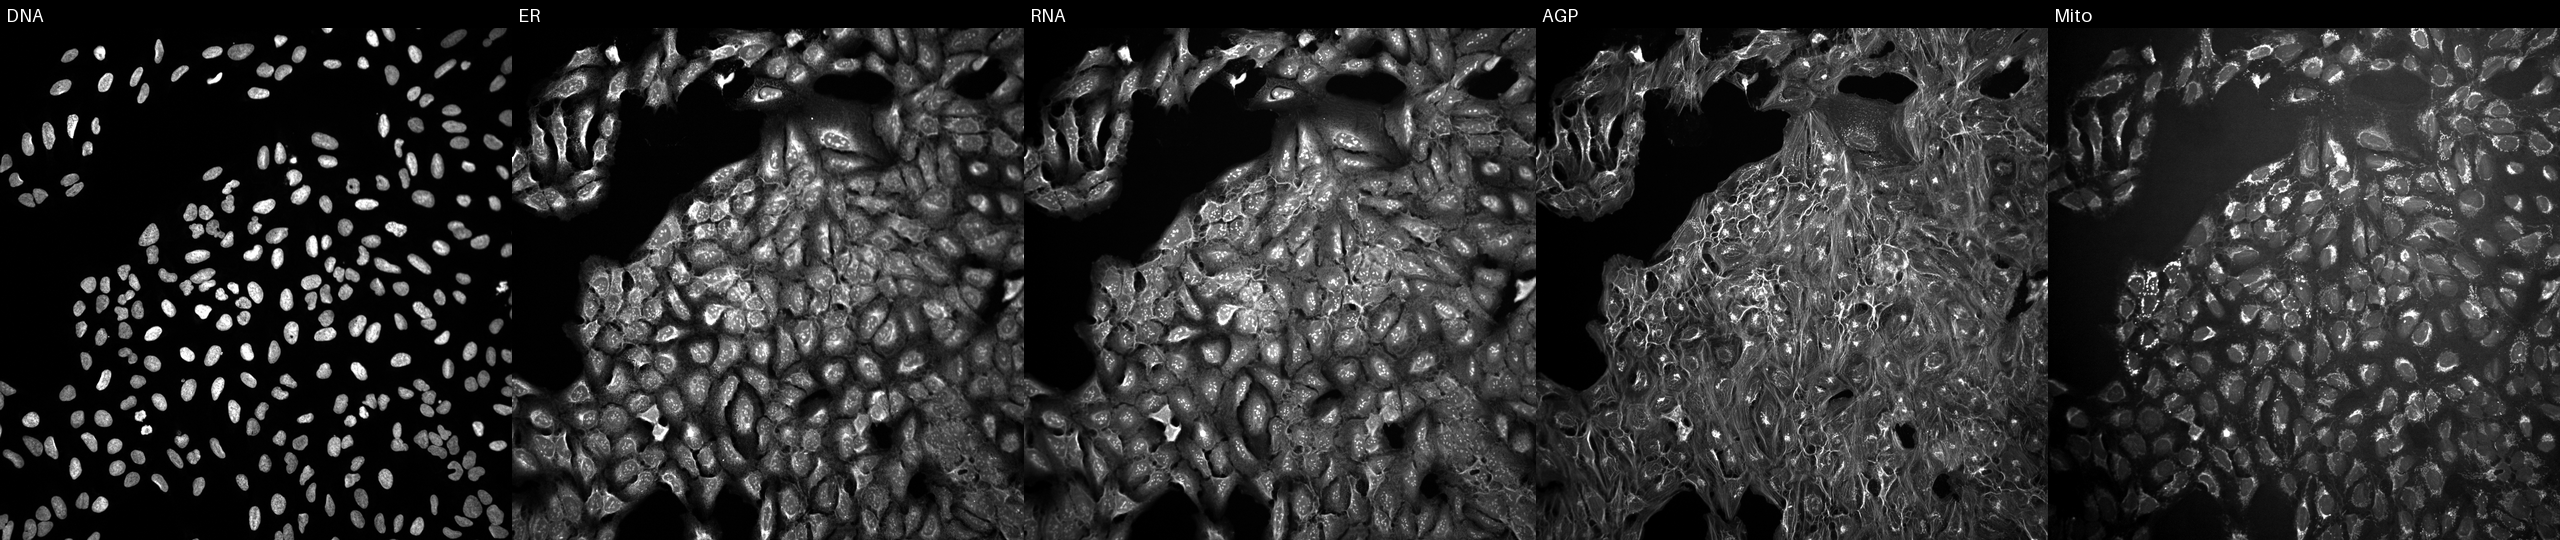
JUMP Cell Painting — COMPOUND plate. U2OS cells perturbed with a small-molecule compound (InChIKey WHRCDCJNGMUSRB-UHFFFAOYSA-N) [SMILES: COc1ccc(Cl)cc1C(=O)N1CCCC(c2ccn(C)n2)C1] (JUMP id JCP2022_098829). From left to right: Hoechst 33342, concanavalin A, SYTO 14, phalloidin and WGA, MitoTracker. Source 10, plate Dest210531-152324, well J19.